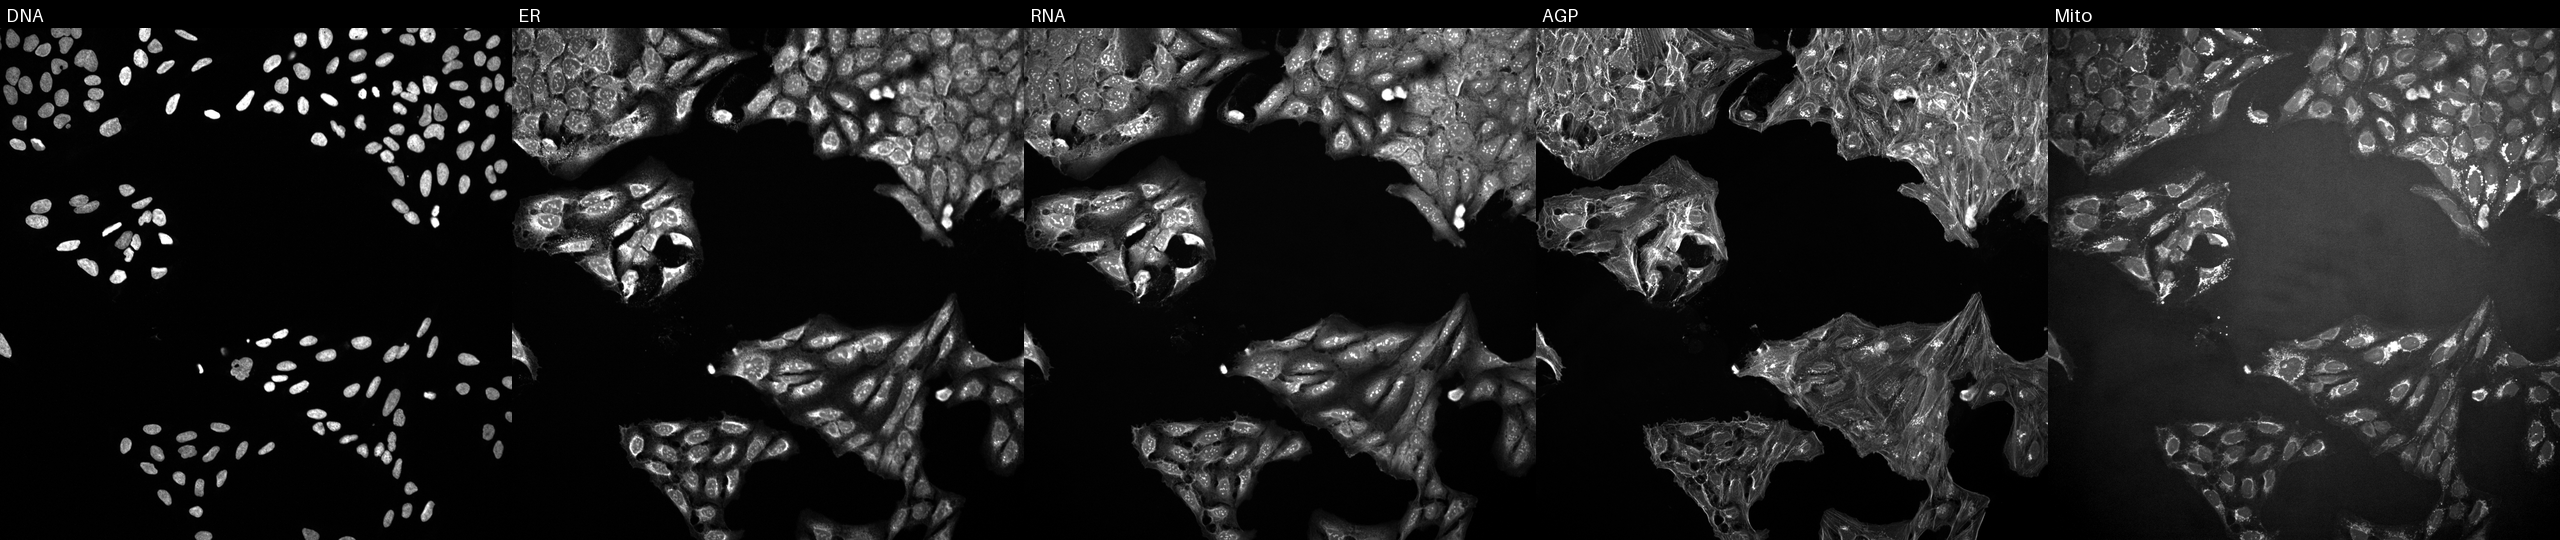
Panels show, left to right, Hoechst 33342, concanavalin A, SYTO 14, phalloidin and WGA, MitoTracker. U2OS osteosarcoma cells treated with a small-molecule compound (JUMP id JCP2022_073209). Cell Painting assay, JUMP-CP dataset. Source 10, plate Dest210531-152324, well A10.